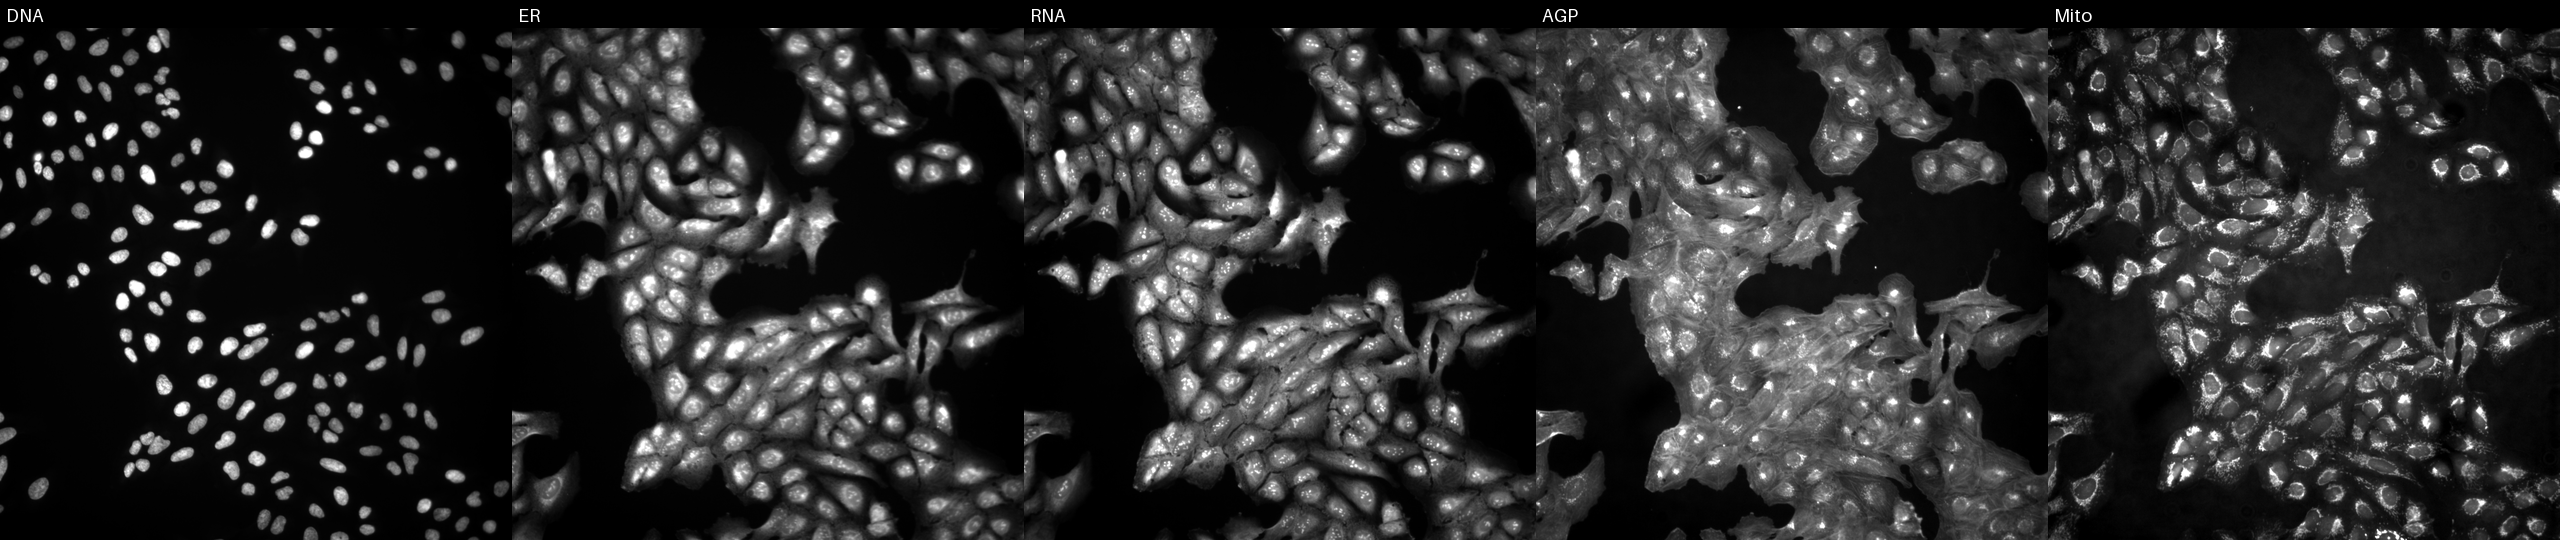
This image strip shows the five Cell Painting channels for a single field of U2OS cells untreated (empty-well control) (JUMP id JCP2022_999999). Channels (left→right): DNA (nuclei); ER (endoplasmic reticulum); RNA (nucleoli and cytoplasmic RNA); AGP (actin cytoskeleton, Golgi, and plasma membrane); Mito (mitochondria). Source 4, plate BR00123946, well C19.